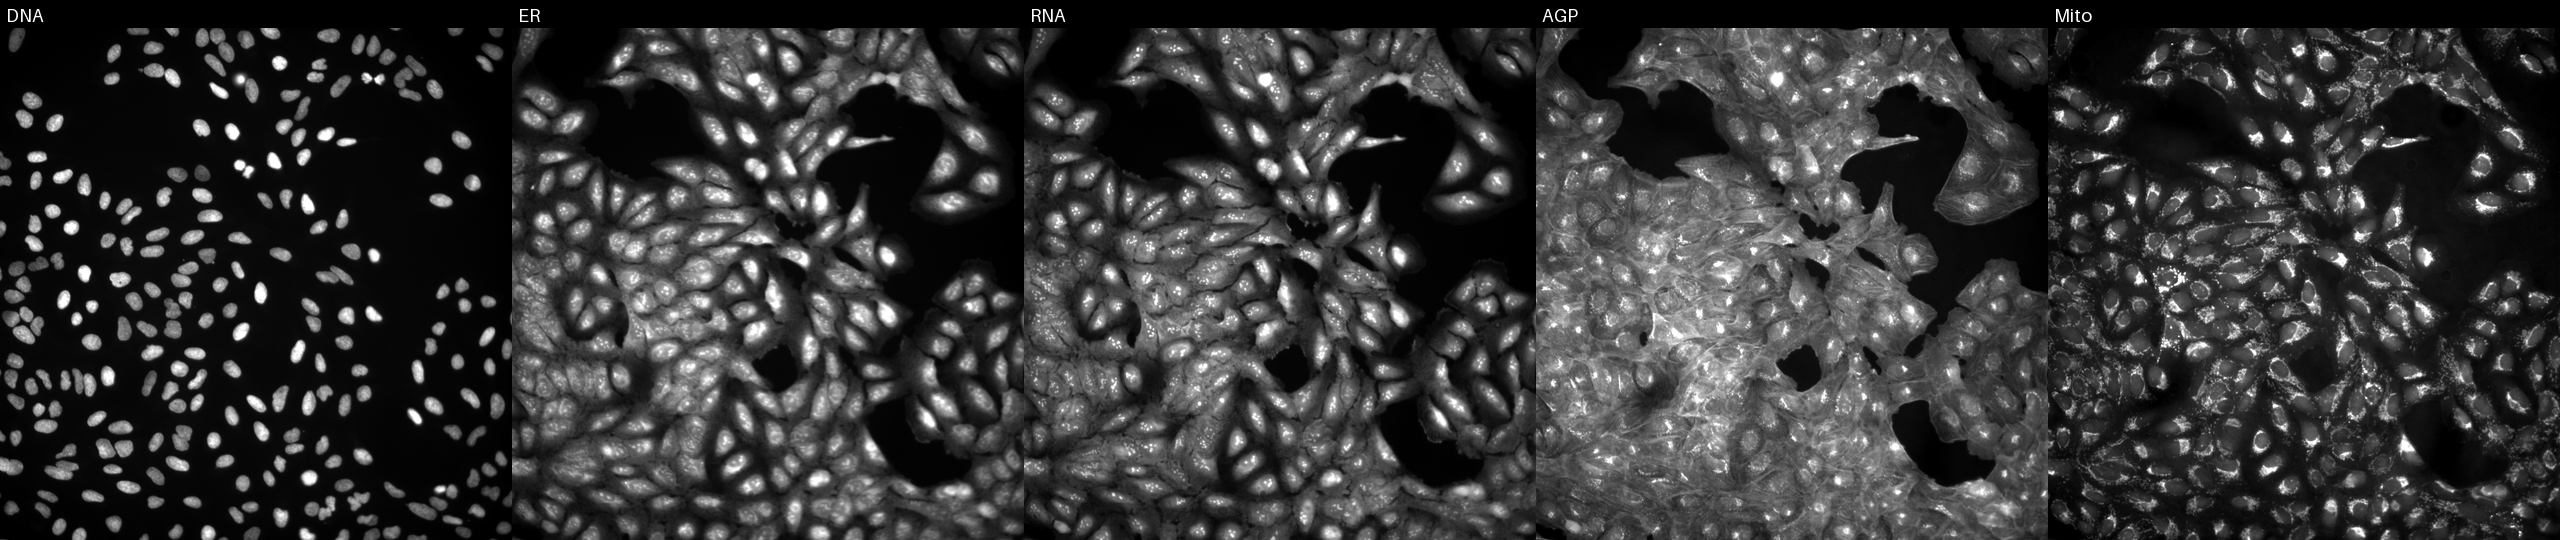
U2OS cells, Cell Painting assay, untreated (empty-well control) (JUMP id JCP2022_999999). Channels (left→right): DNA, ER, RNA, AGP, and Mito. Each panel is percentile-stretched 16-bit fluorescence. Source 4, plate BR00123946, well P18.